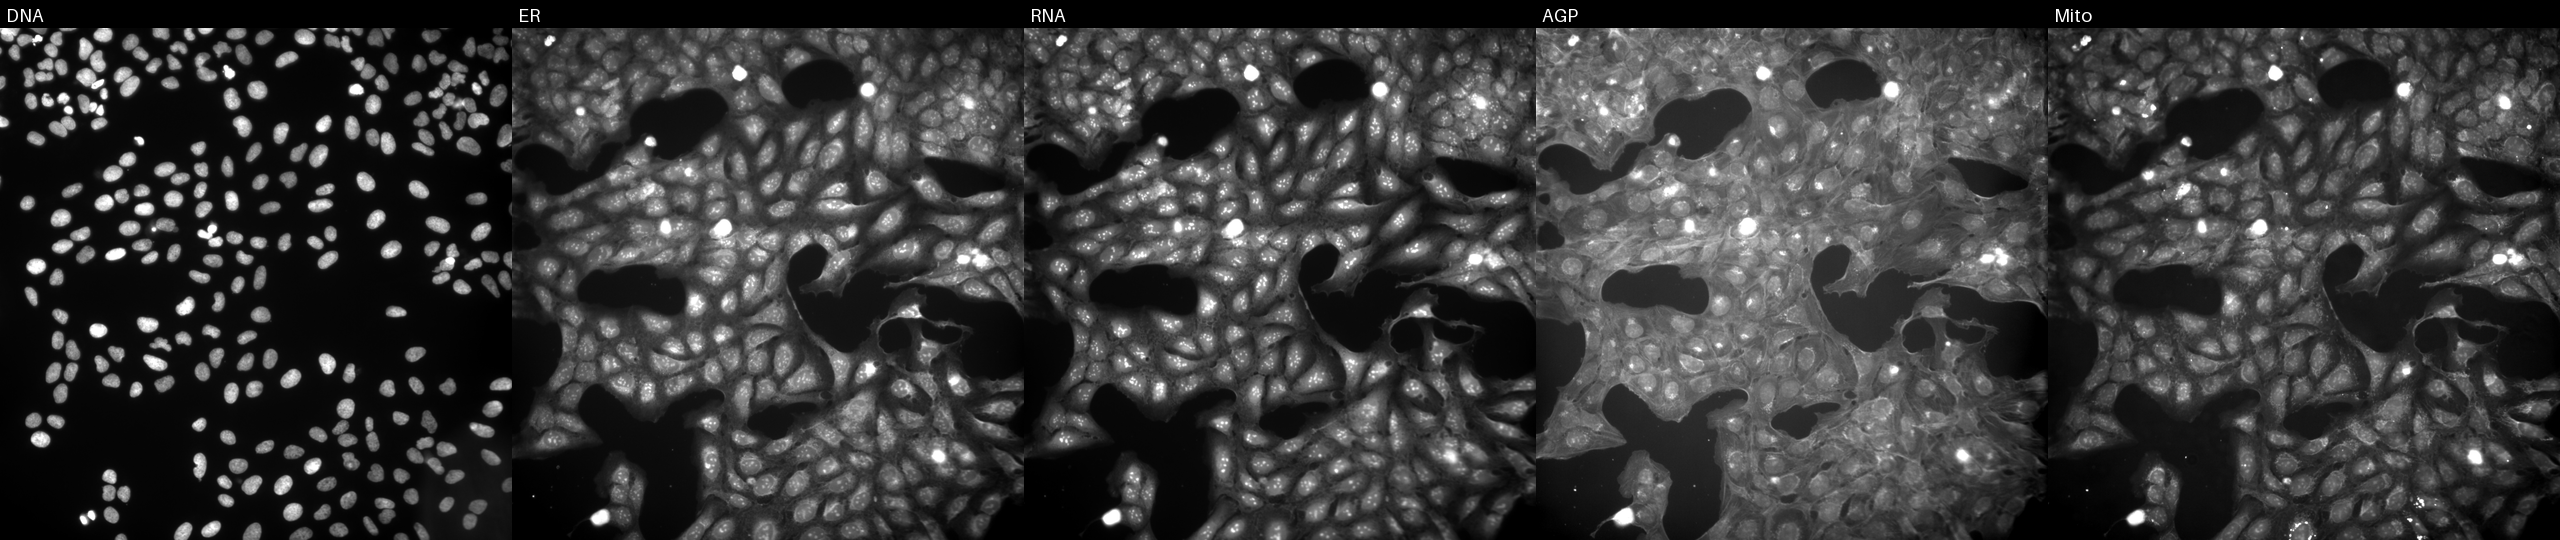
This image strip shows the five Cell Painting channels for a single field of U2OS cells treated with a small-molecule compound. The five panels, left to right, show Hoechst 33342, concanavalin A, SYTO 14, phalloidin and WGA, MitoTracker.